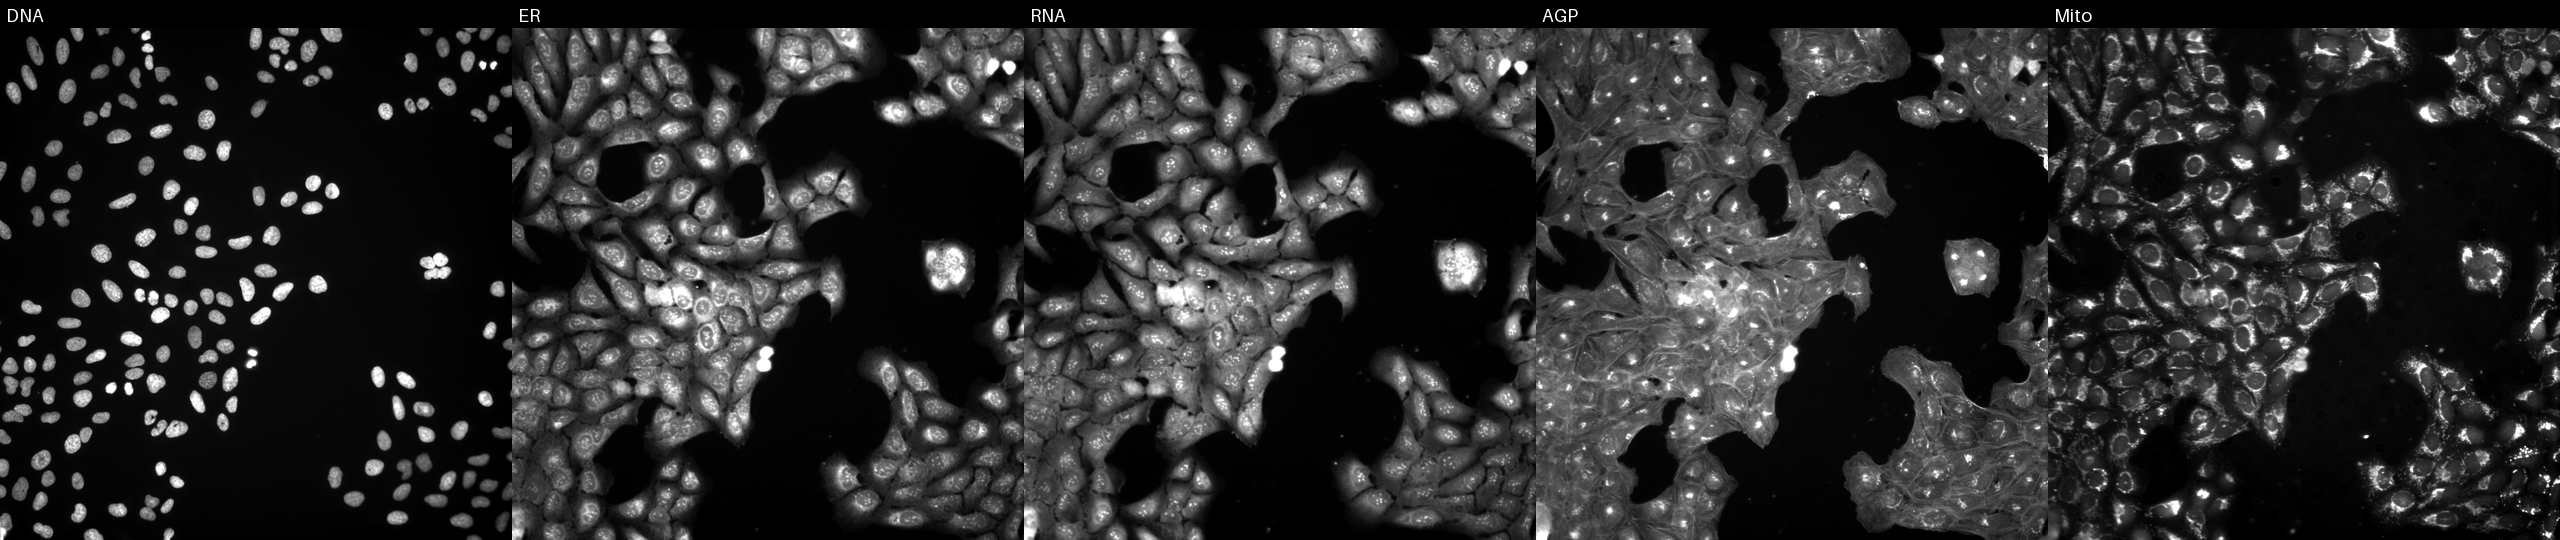
This image strip shows the five Cell Painting channels for a single field of U2OS cells exposed to DMSO alone as a negative control (JUMP id JCP2022_033924). Channels (left→right): DNA (nuclei); ER (endoplasmic reticulum); RNA (nucleoli and cytoplasmic RNA); AGP (actin cytoskeleton, Golgi, and plasma membrane); Mito (mitochondria).